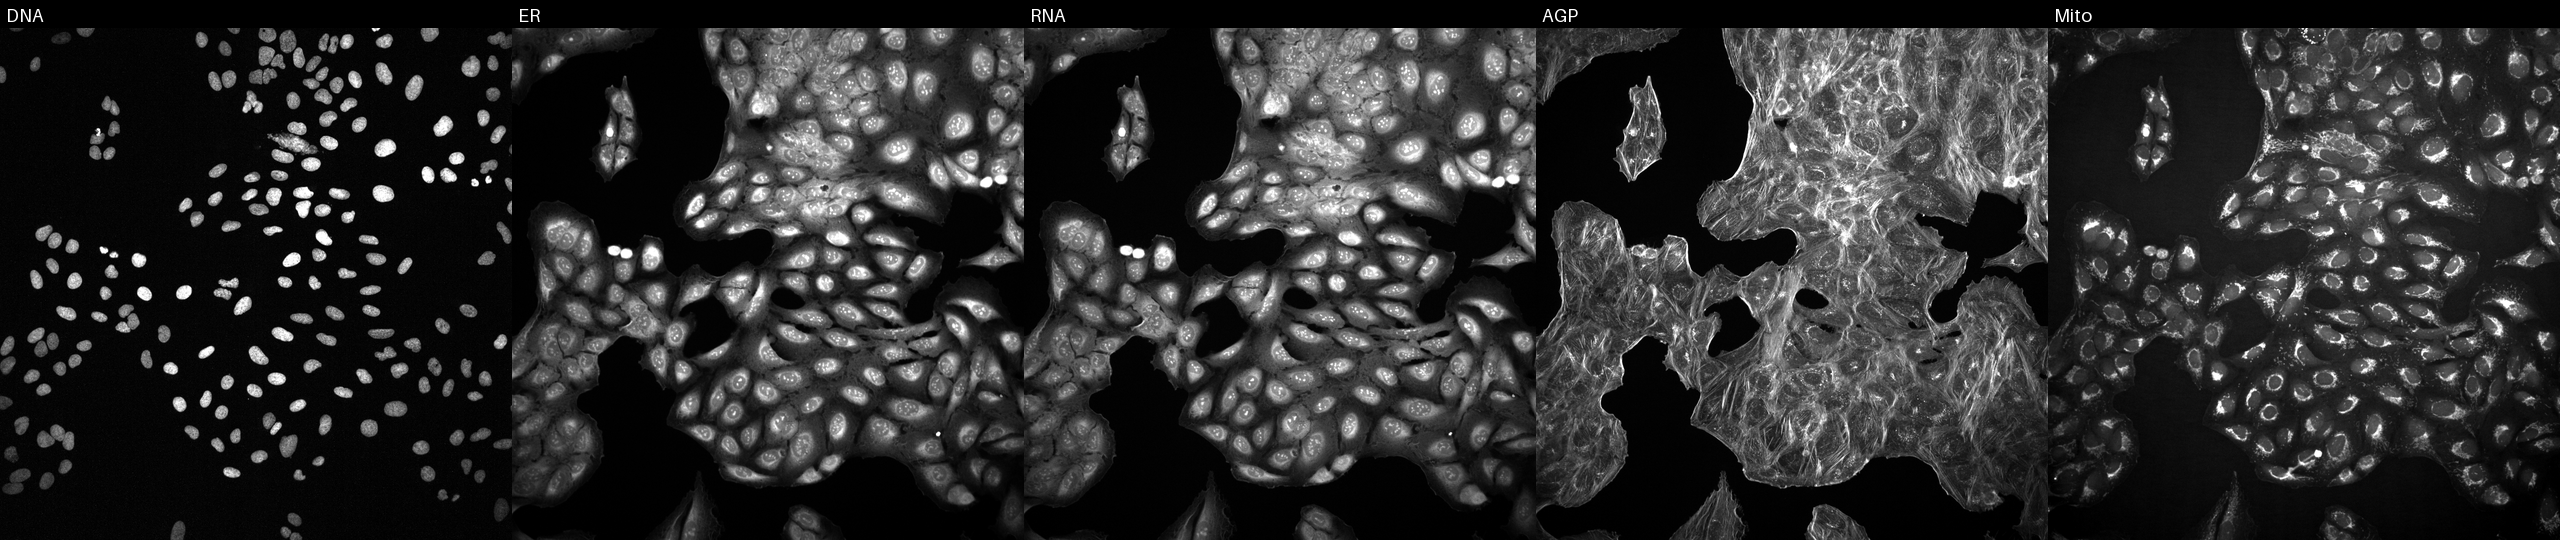
From left to right: DNA, ER, RNA, AGP, and Mito. U2OS osteosarcoma cells with an unidentified perturbation (not annotated in JUMP metadata). Cell Painting assay, JUMP-CP dataset.